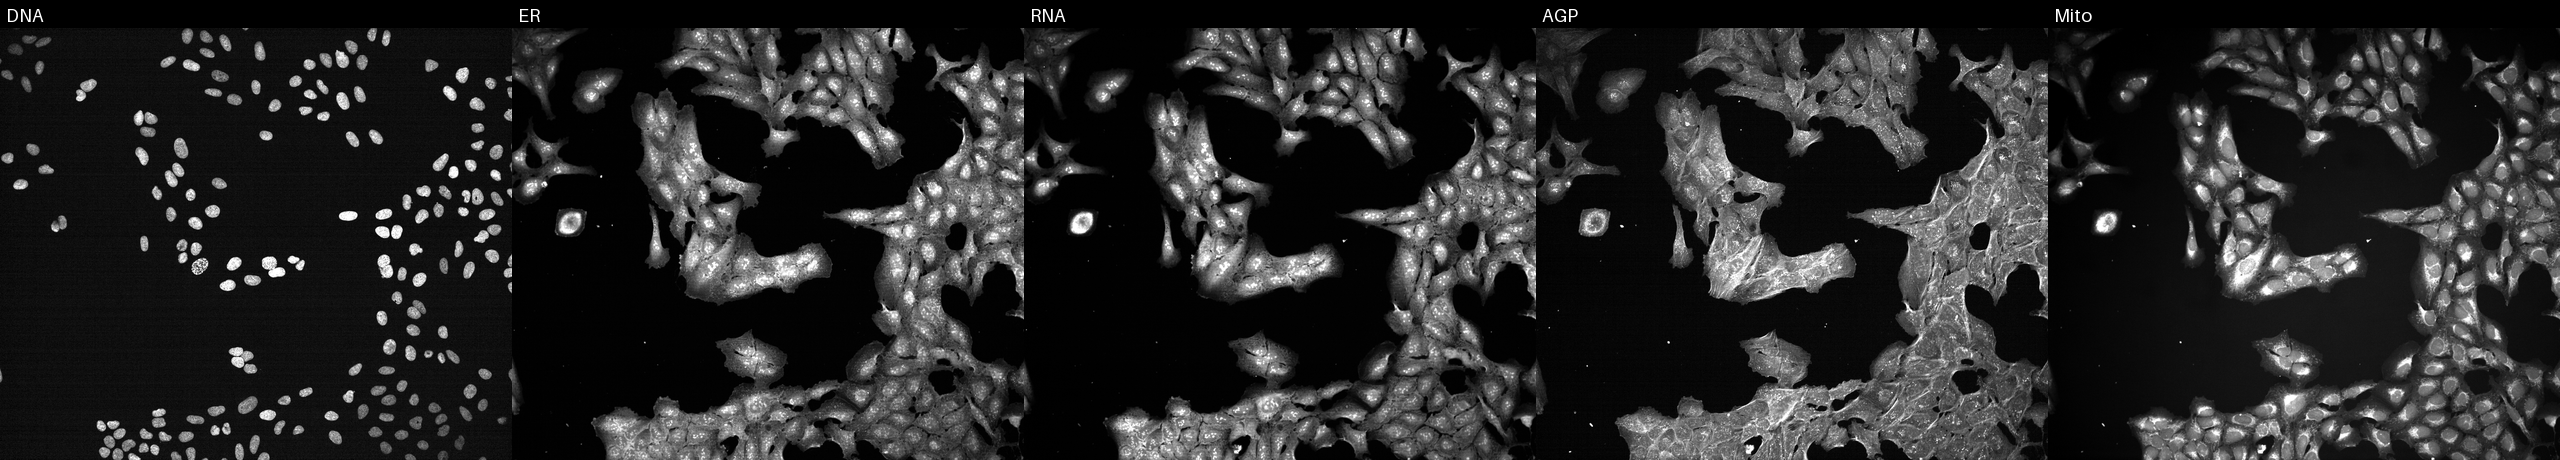
Five-channel Cell Painting image of U2OS cells treated with a small-molecule compound (InChIKey ULYONBAOIMCNEH-UHFFFAOYSA-N) (JUMP id JCP2022_090051). Panels show, left to right, DNA, ER, RNA, AGP, and Mito.